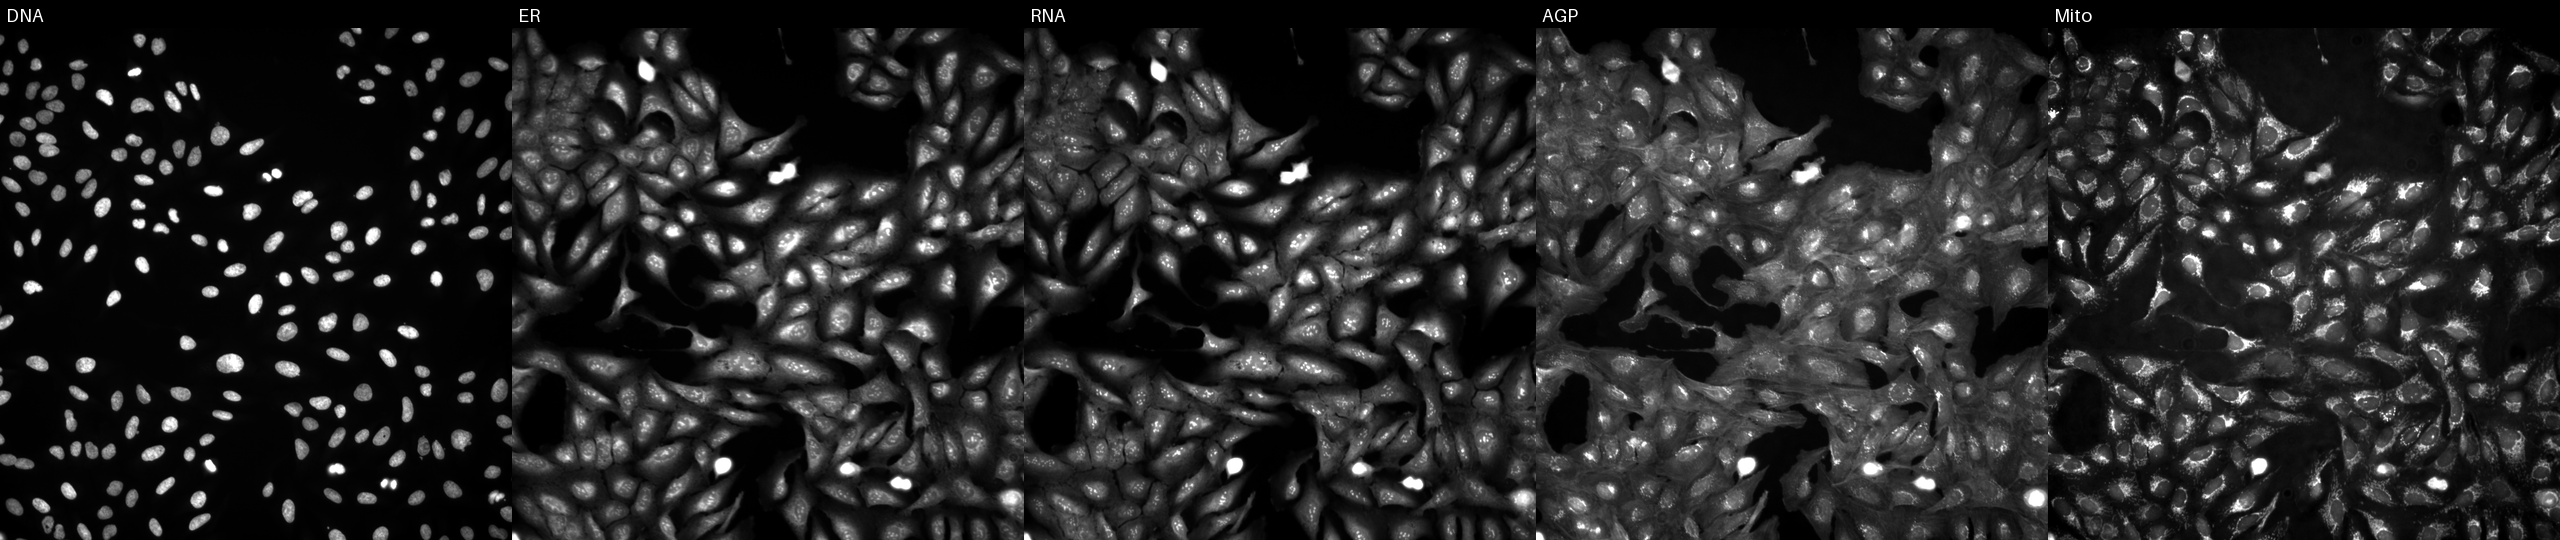
Five-channel Cell Painting image of U2OS cells in an empty control well (no perturbation) (JUMP id JCP2022_999999). Panels show, left to right, DNA, ER, RNA, AGP, and Mito.